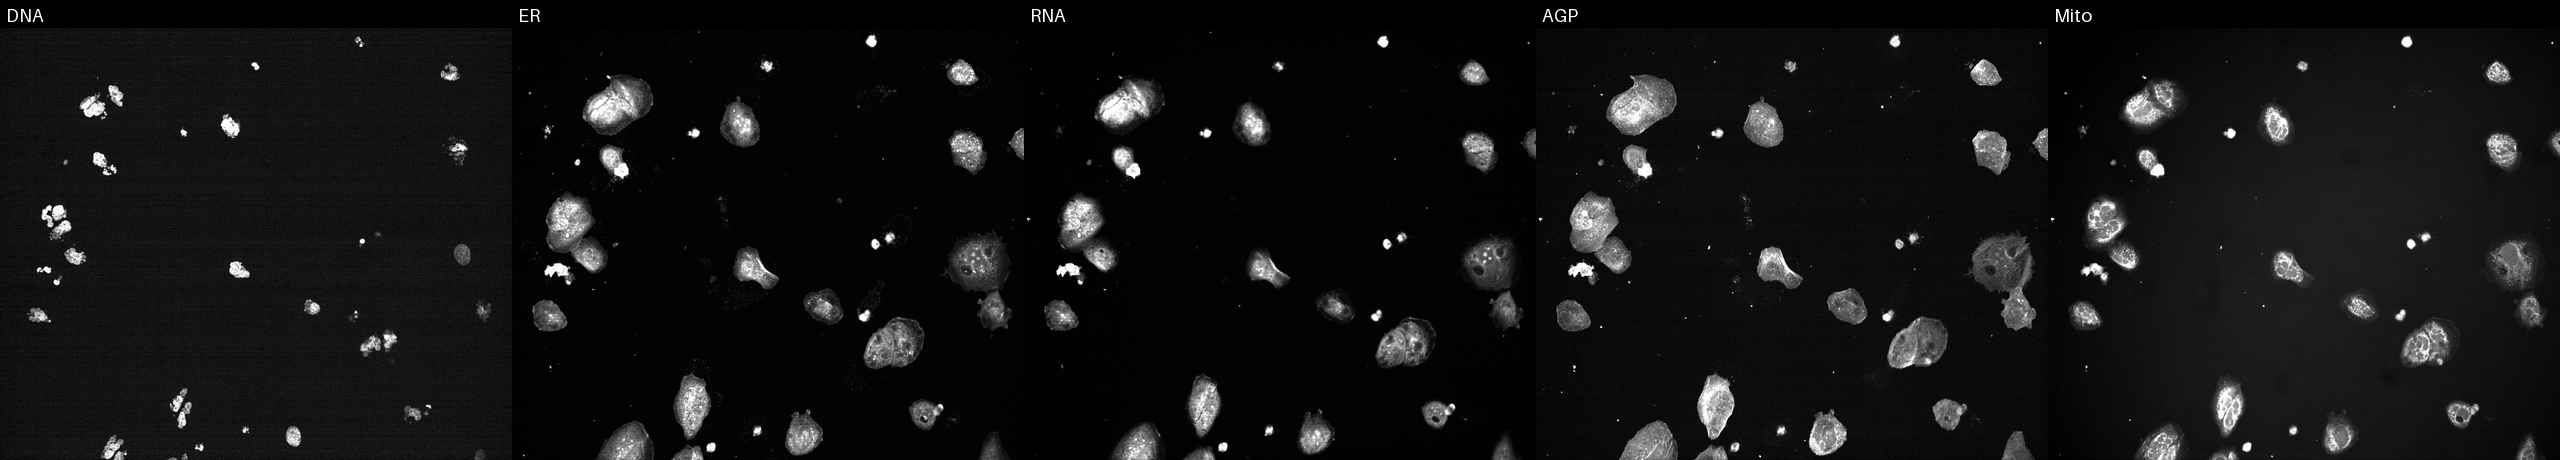
Five-channel Cell Painting image of U2OS cells perturbed with a small-molecule compound [SMILES: CC(=Cc1csc(C)n1)C1CC2OC2(C)CCCC(C)C(O)C(C)C(=O)C(C)(C)C(O)CC(=O)N1]. Panels show, left to right, DNA (nuclei); ER (endoplasmic reticulum); RNA (nucleoli and cytoplasmic RNA); AGP (actin cytoskeleton, Golgi, and plasma membrane); Mito (mitochondria).